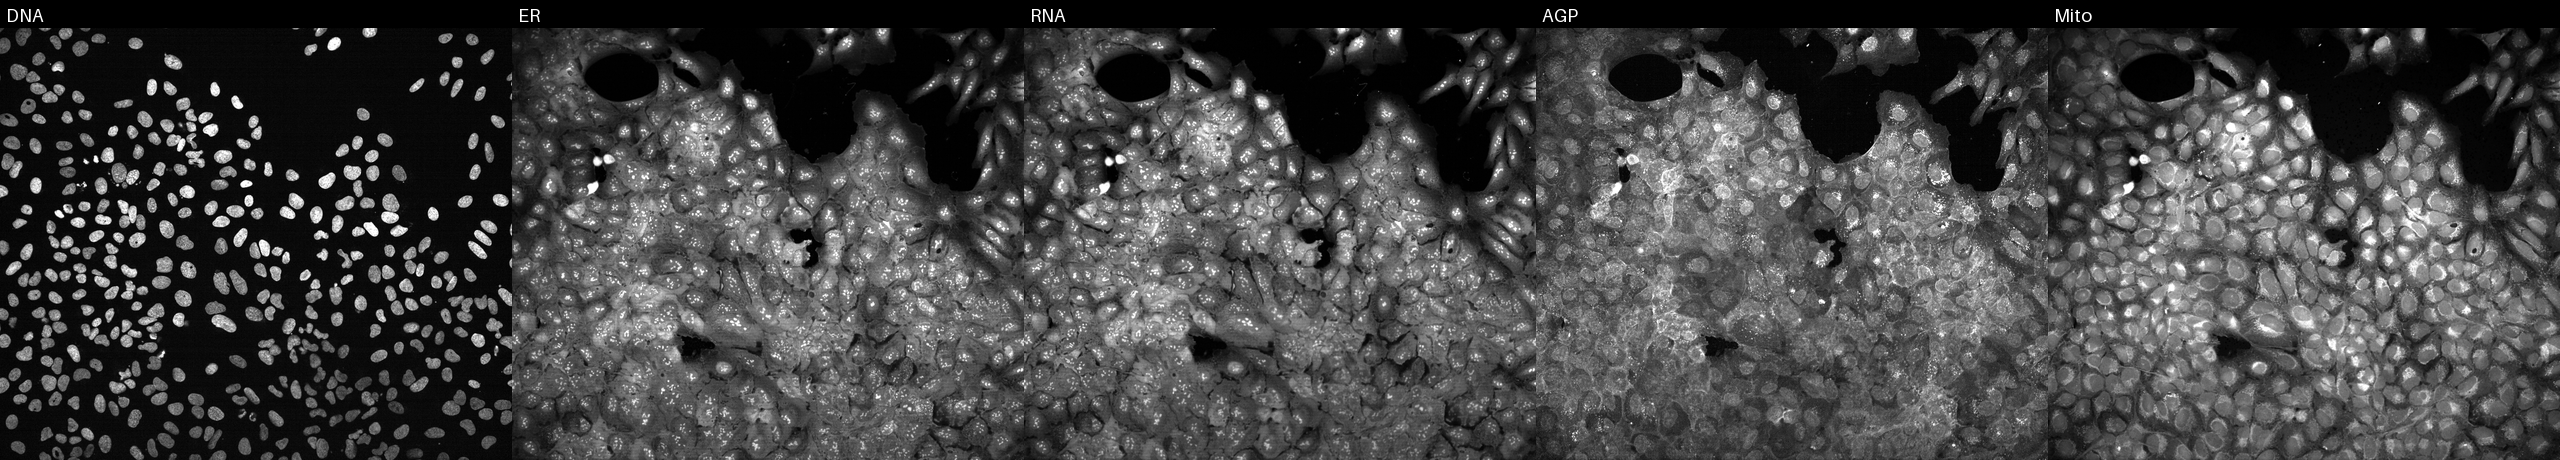
U2OS cells, Cell Painting assay, CRISPR-edited to disrupt SAMHD1. Panels show, left to right, DNA, ER, RNA, AGP, and Mito. Each panel is percentile-stretched 16-bit fluorescence.